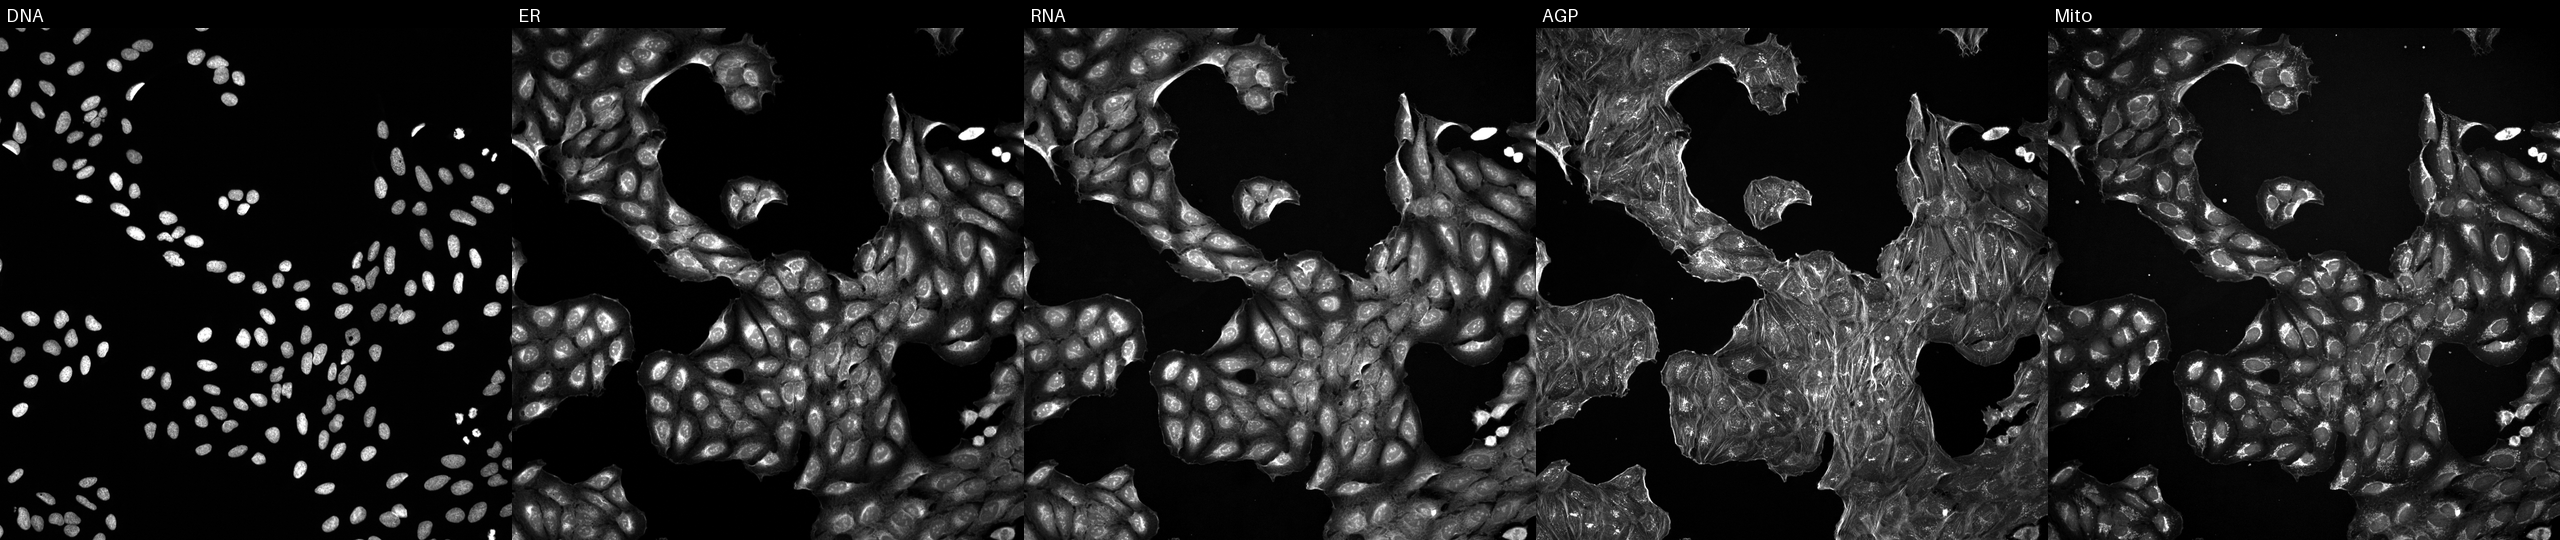
This image strip shows the five Cell Painting channels for a single field of U2OS cells perturbed with a small-molecule compound [SMILES: CCCCCC(O)C=CC1C(O)CC(=O)C1CC=CCCCC(=O)O]. From left to right: Hoechst 33342, concanavalin A, SYTO 14, phalloidin and WGA, MitoTracker.